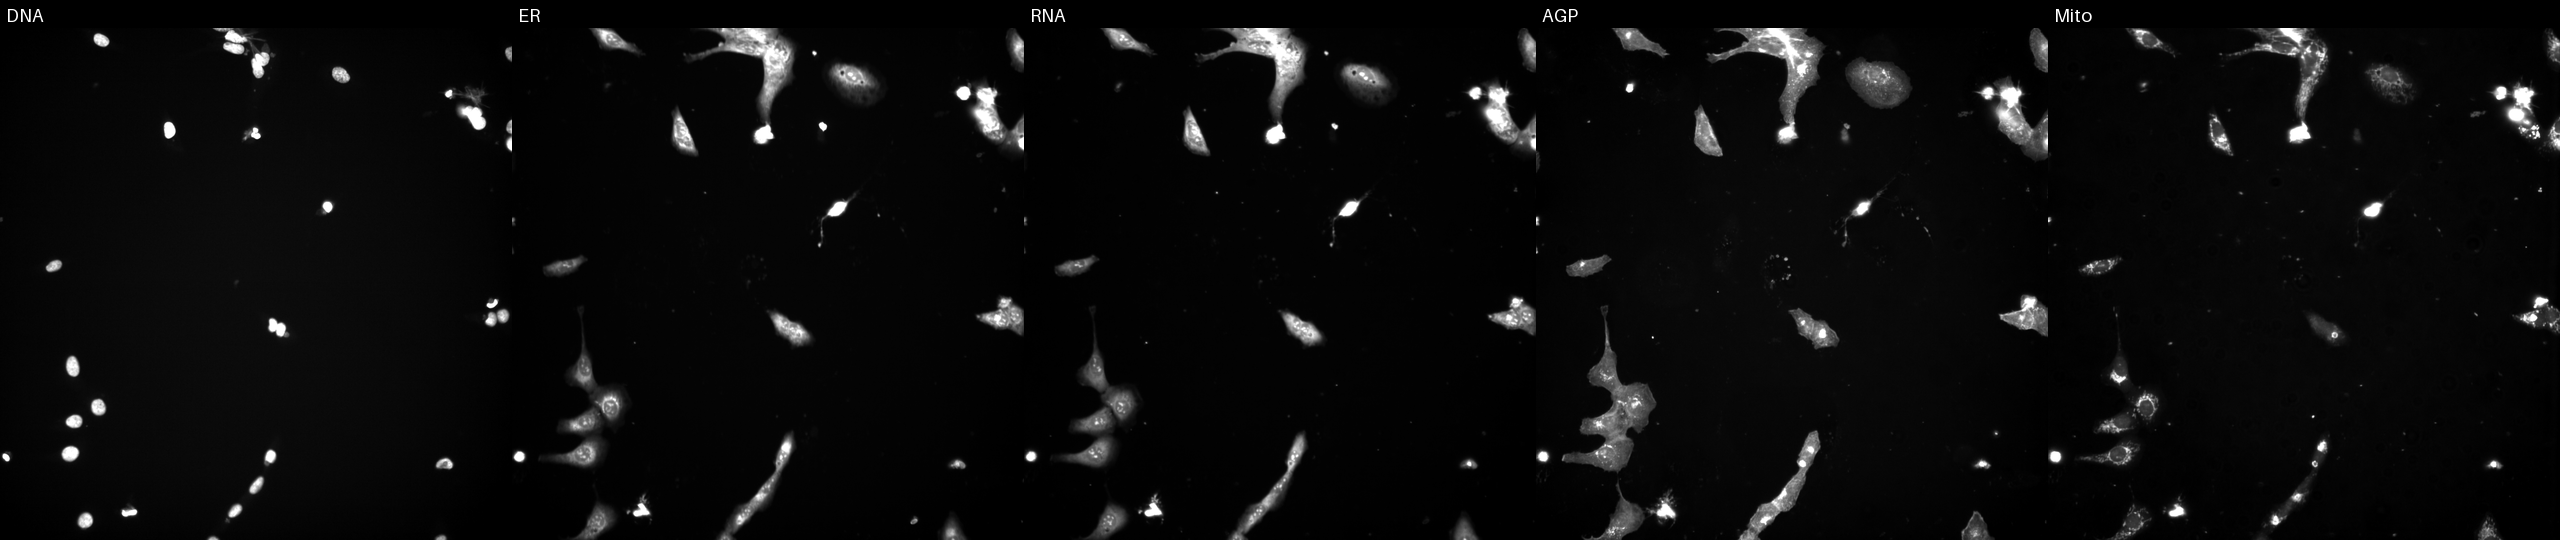
High-content fluorescence microscopy (Cell Painting). Cell line: U2OS. Perturbation: treated with a small-molecule compound. Panels show, left to right, DNA, ER, RNA, AGP, and Mito.